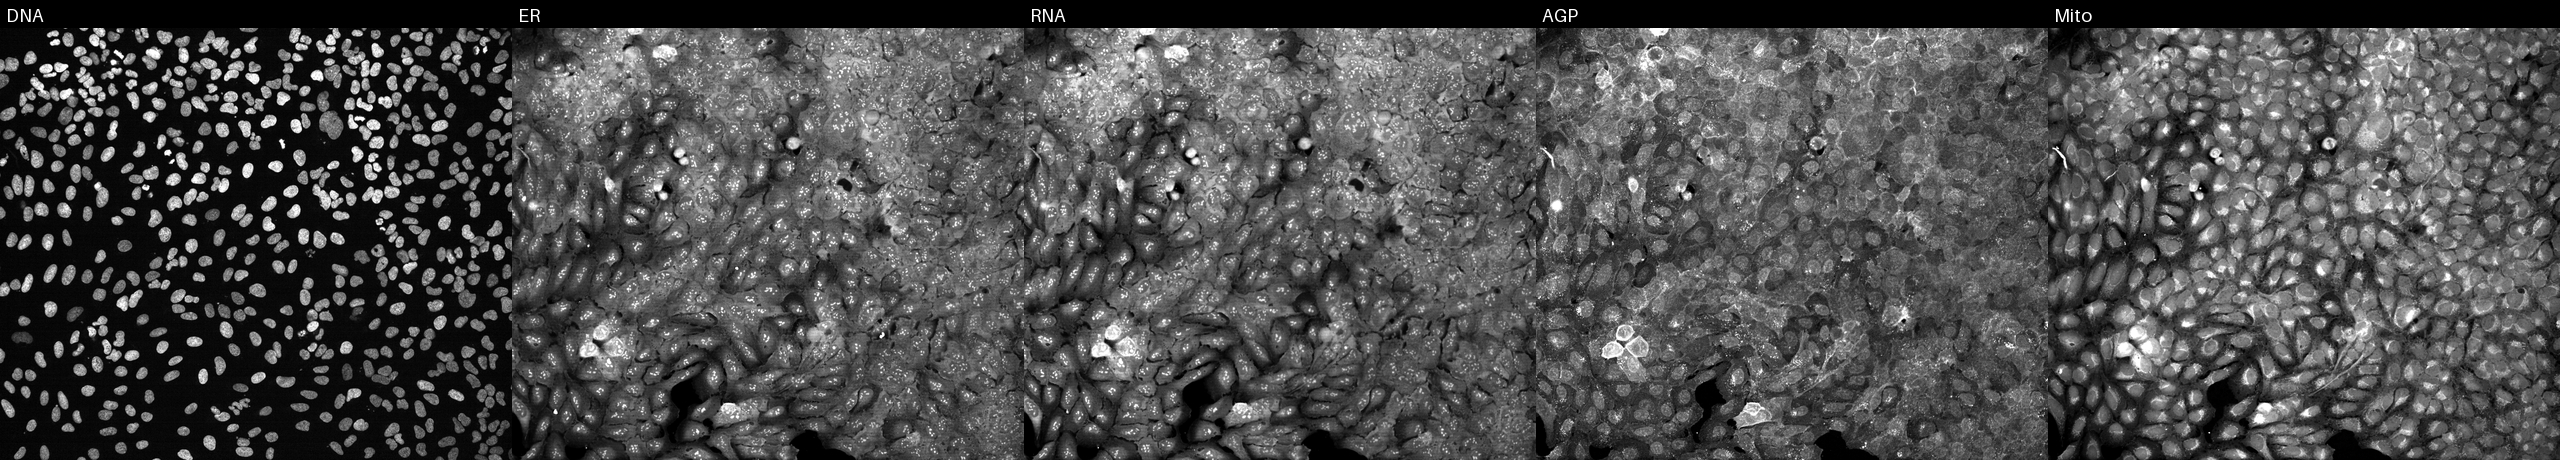
Five-channel Cell Painting image of U2OS cells following CRISPR knockout of SEPT5. From left to right: Hoechst 33342, concanavalin A, SYTO 14, phalloidin and WGA, MitoTracker. Source 13, plate CP-CC9-R1-01, well C14.